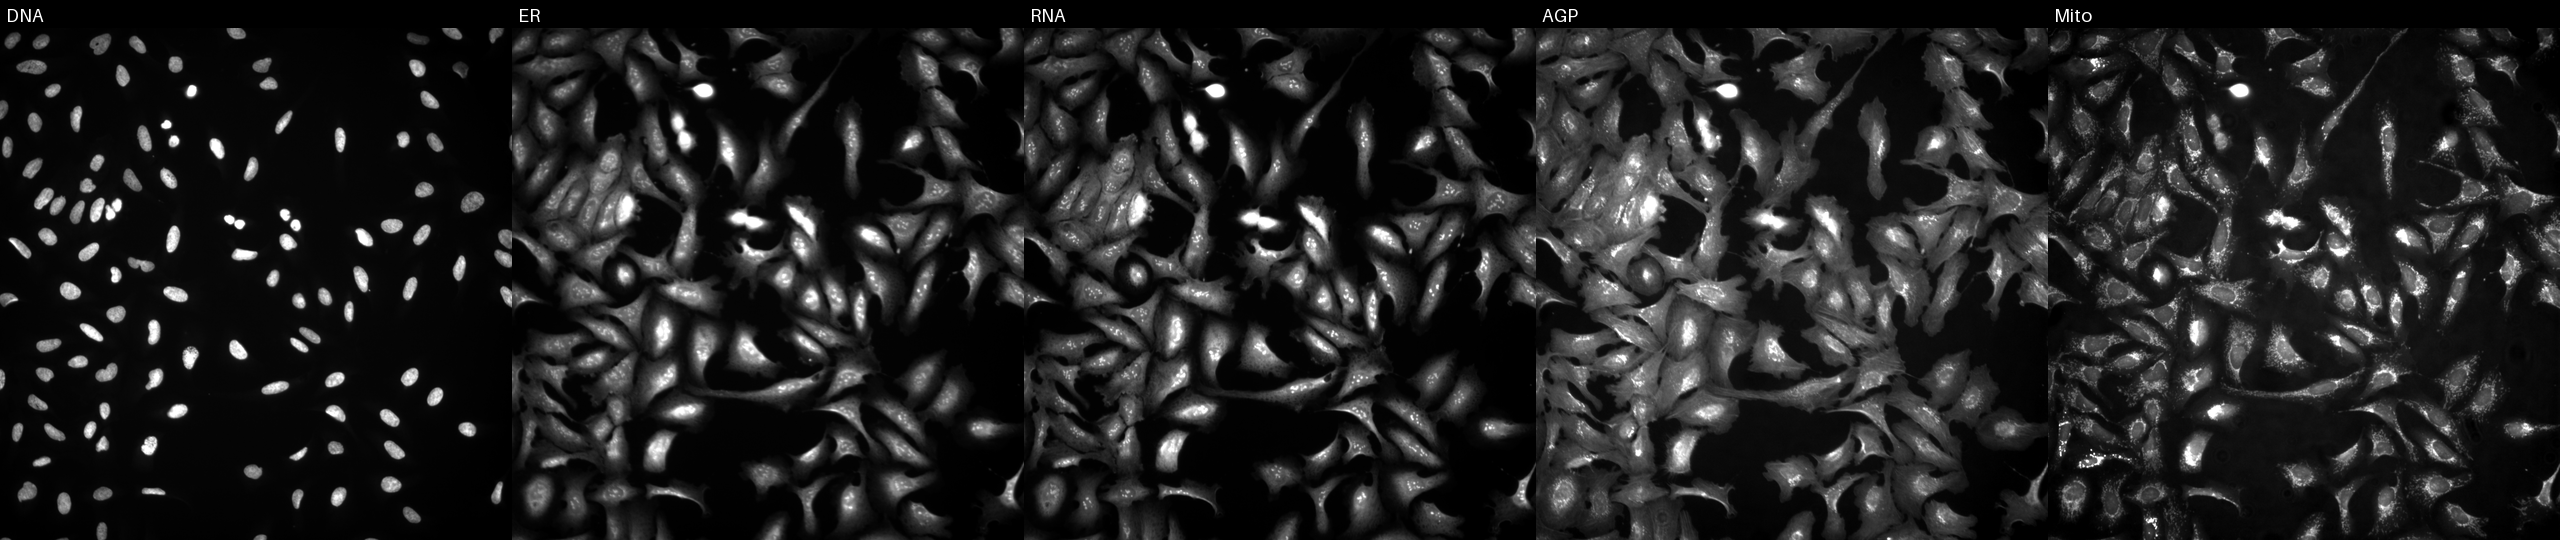
High-content fluorescence microscopy (Cell Painting). Cell line: U2OS. Perturbation: transduced with an ORF construct for IL21R (JUMP id JCP2022_902954). Channels (left→right): Hoechst 33342, concanavalin A, SYTO 14, phalloidin and WGA, MitoTracker.